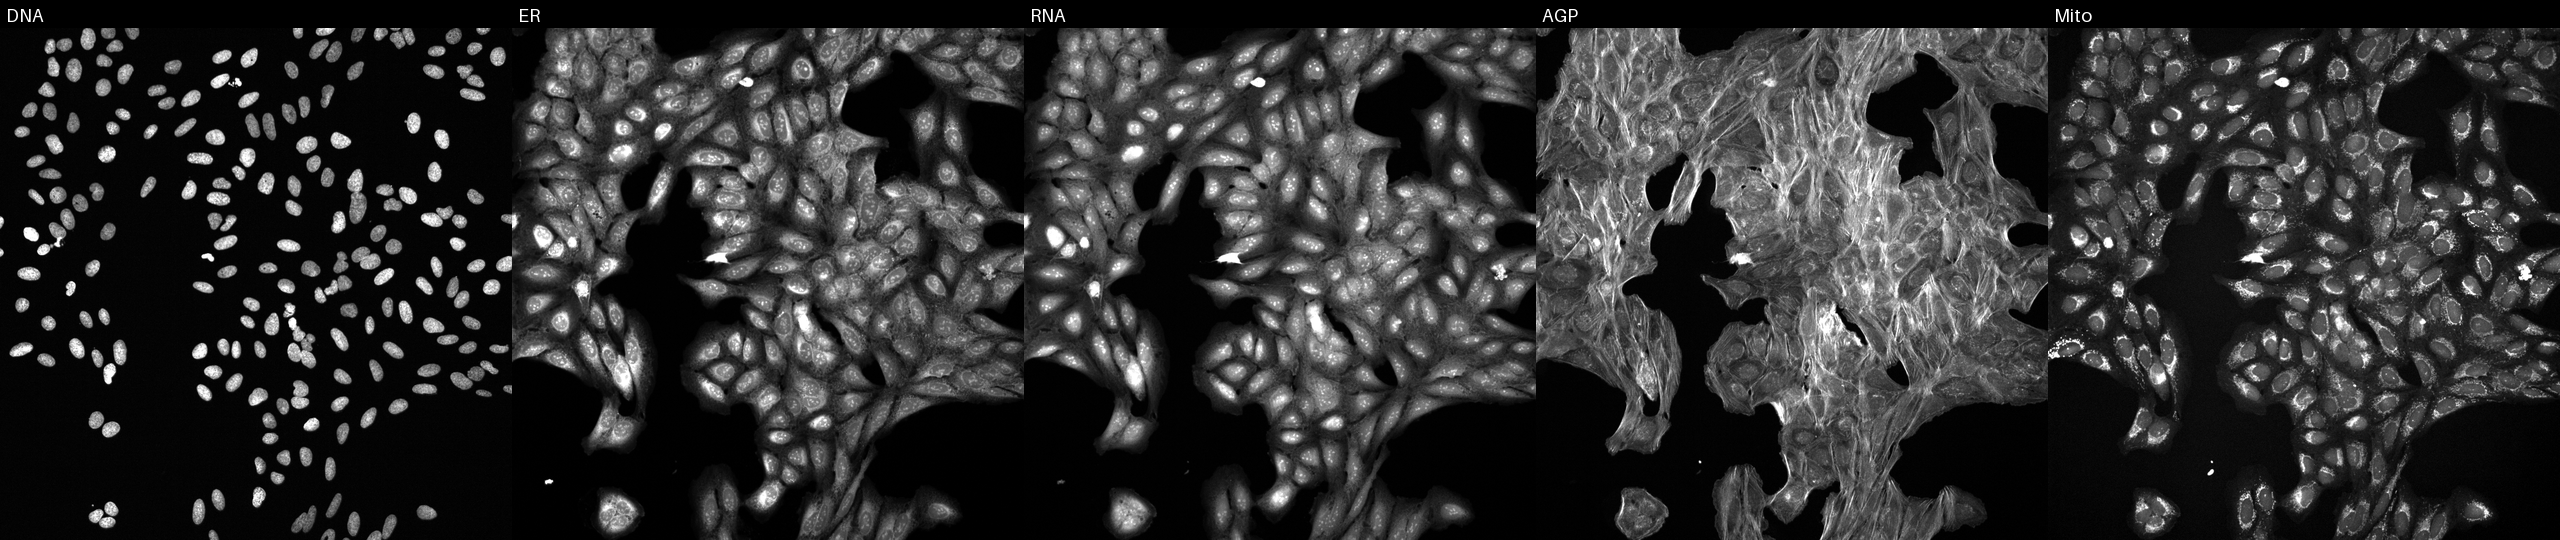
High-content fluorescence microscopy (Cell Painting). Cell line: U2OS. Perturbation: treated with a small-molecule compound (InChIKey PMATZTZNYRCHOR-UHFFFAOYSA-N) [SMILES: CC=CCC(C)C(O)C1C(=O)NC(CC)C(=O)N(C)CC(=O)N(C)C(CC(C)C)C(=O)NC(C(C)C)C(=O)N(C)C(CC(C)C)C(=O)NC(C)C(=O)NC(C)C(=O)N(C)C(CC(C)C)C(=O)N(C)C(CC(C)C)C(=O)N(C)C(C(C)C)C(=O)N1C] (JUMP id JCP2022_069491). Channels (left→right): DNA, ER, RNA, AGP, and Mito.